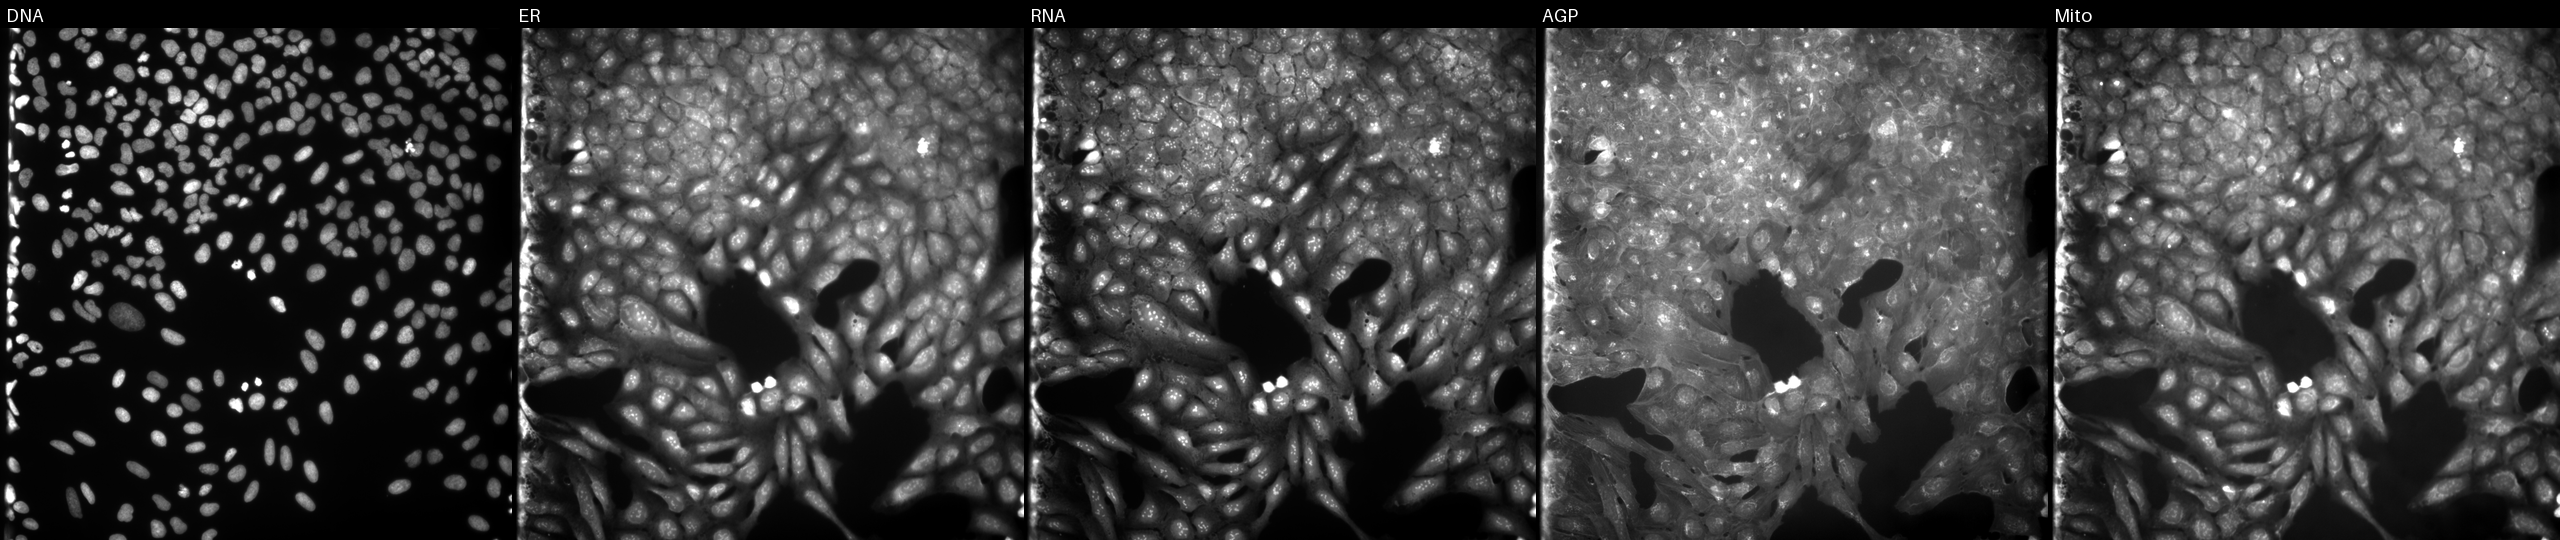
JUMP Cell Painting — COMPOUND plate. U2OS cells treated with a small-molecule compound (JUMP id JCP2022_023074). From left to right: DNA (nuclei); ER (endoplasmic reticulum); RNA (nucleoli and cytoplasmic RNA); AGP (actin cytoskeleton, Golgi, and plasma membrane); Mito (mitochondria). Source 9, plate GR00003381, well L12.